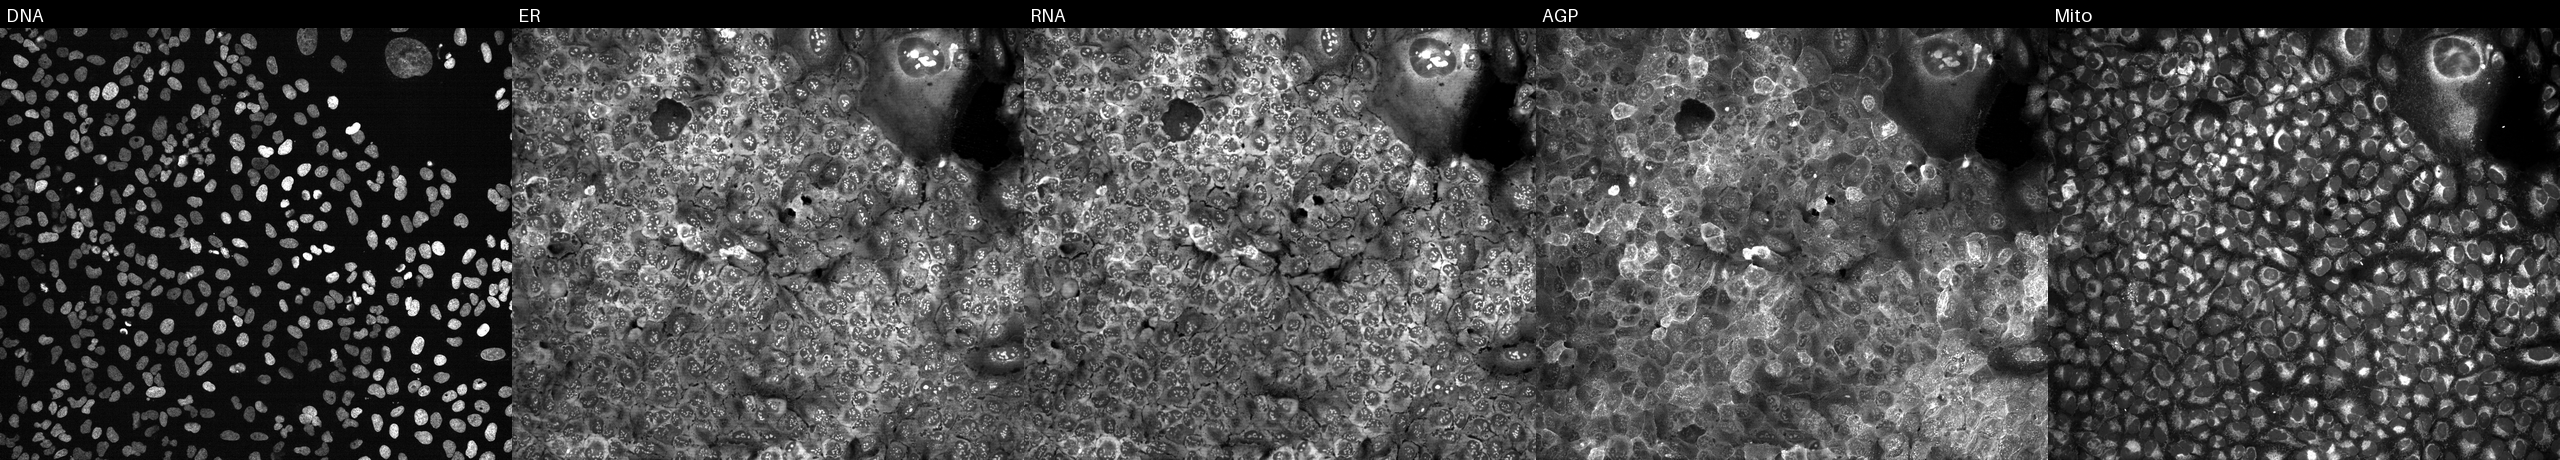
U2OS cells, Cell Painting assay, following CRISPR knockout of NLRP9. Panels show, left to right, Hoechst 33342, concanavalin A, SYTO 14, phalloidin and WGA, MitoTracker. Each panel is percentile-stretched 16-bit fluorescence.